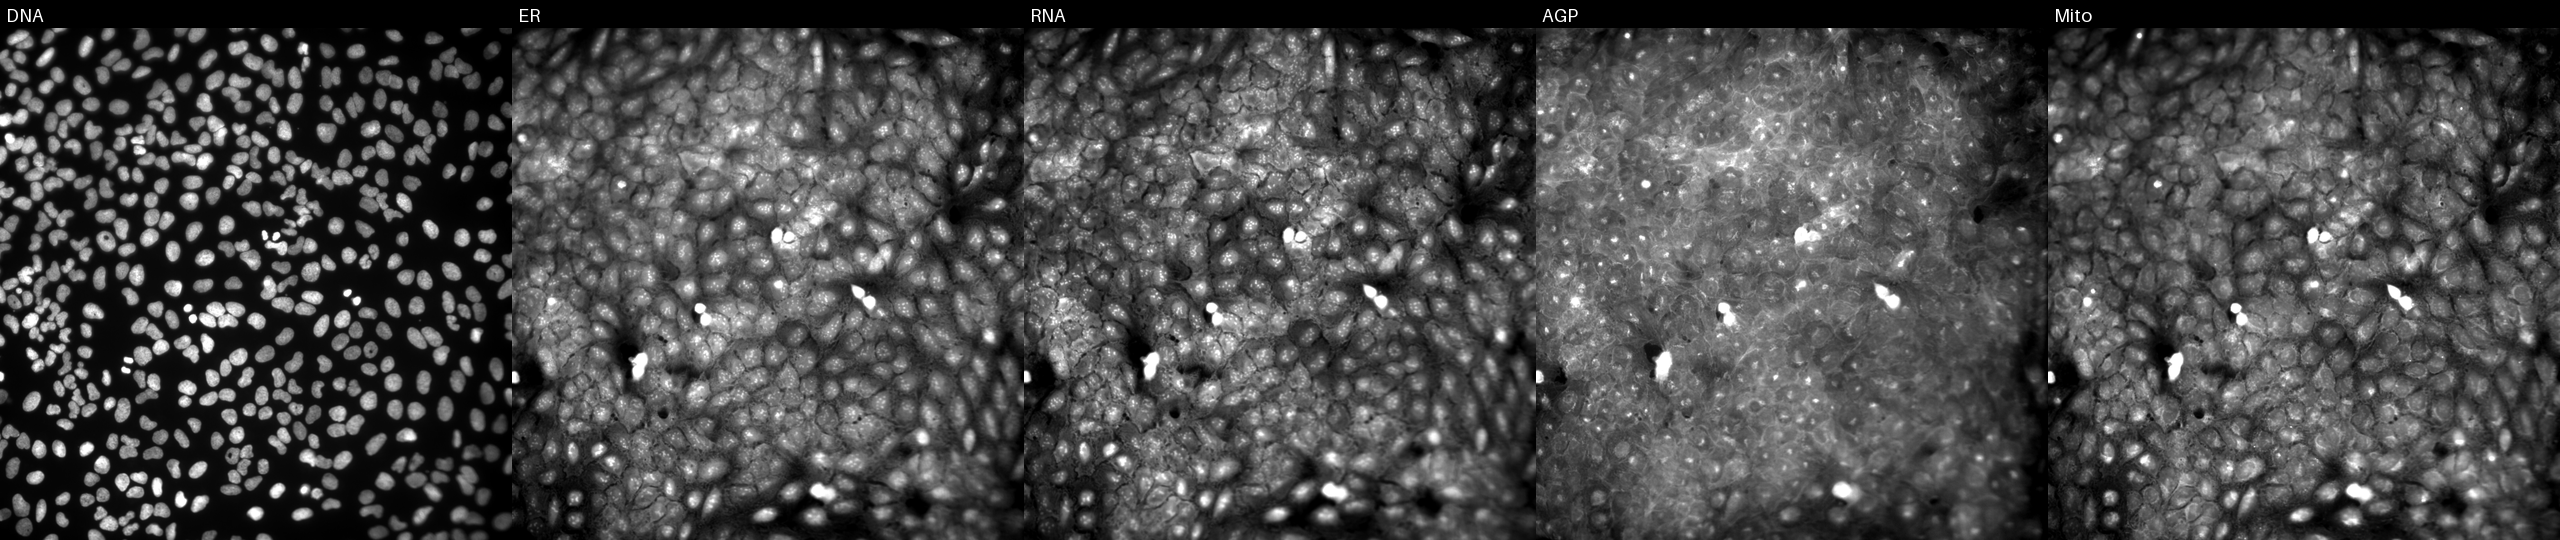
Five-channel Cell Painting image of U2OS cells exposed to a small-molecule compound (InChIKey HVBLJIUEBIYWIA-UHFFFAOYSA-N). Channels (left→right): DNA (nuclei); ER (endoplasmic reticulum); RNA (nucleoli and cytoplasmic RNA); AGP (actin cytoskeleton, Golgi, and plasma membrane); Mito (mitochondria).